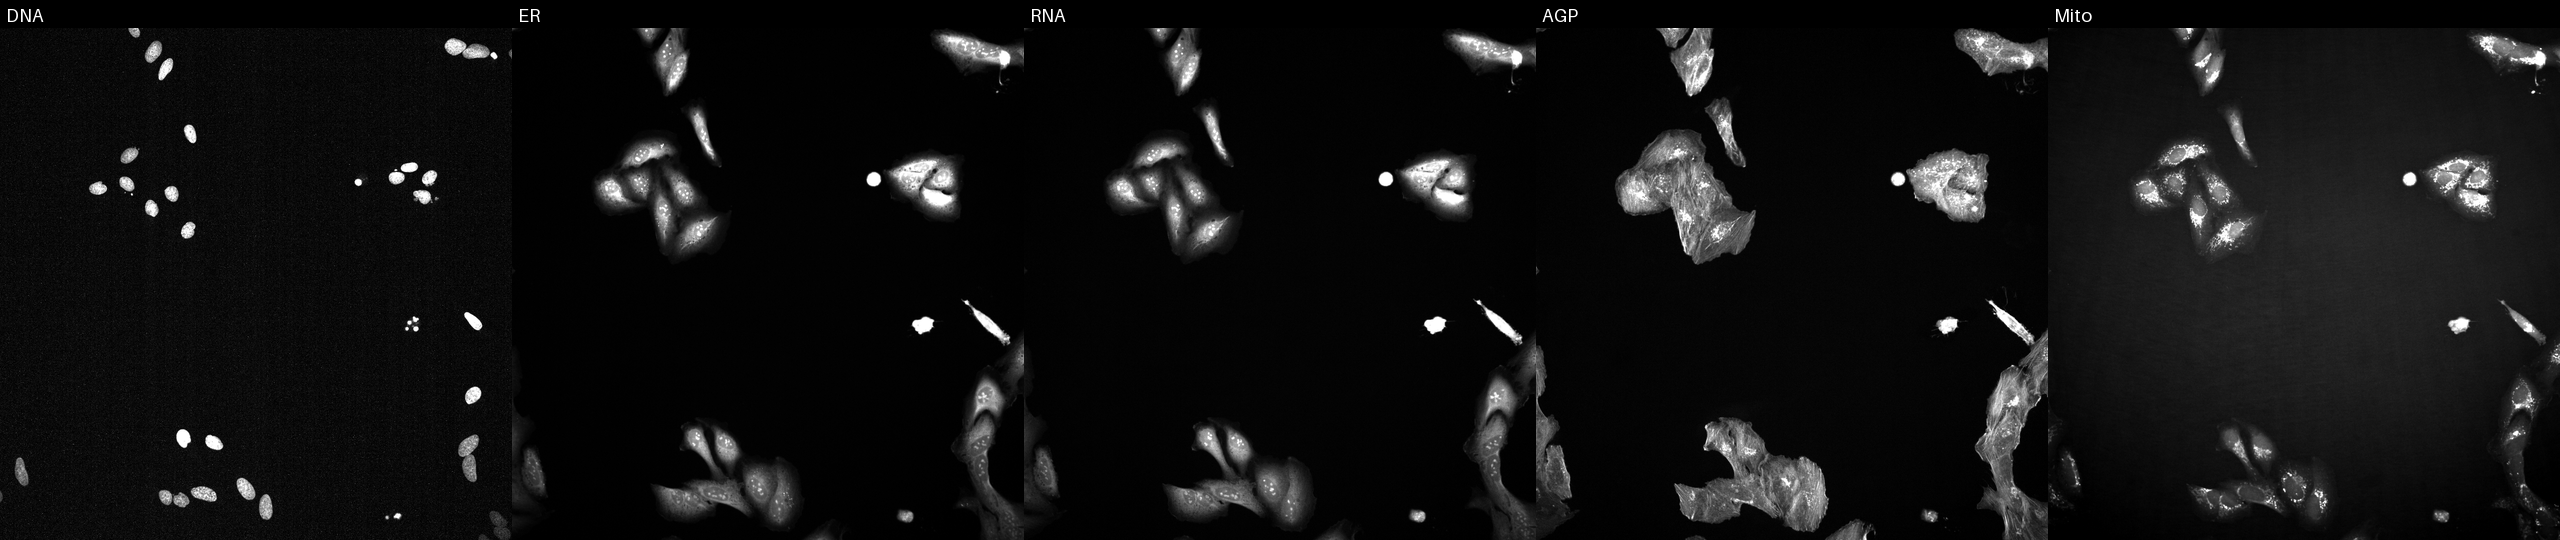
High-content fluorescence microscopy (Cell Painting). Cell line: U2OS. Perturbation: exposed to a small-molecule compound (InChIKey UTBOEBCWXGDOGI-UHFFFAOYSA-N) (JUMP id JCP2022_091373). From left to right: DNA (nuclei); ER (endoplasmic reticulum); RNA (nucleoli and cytoplasmic RNA); AGP (actin cytoskeleton, Golgi, and plasma membrane); Mito (mitochondria).